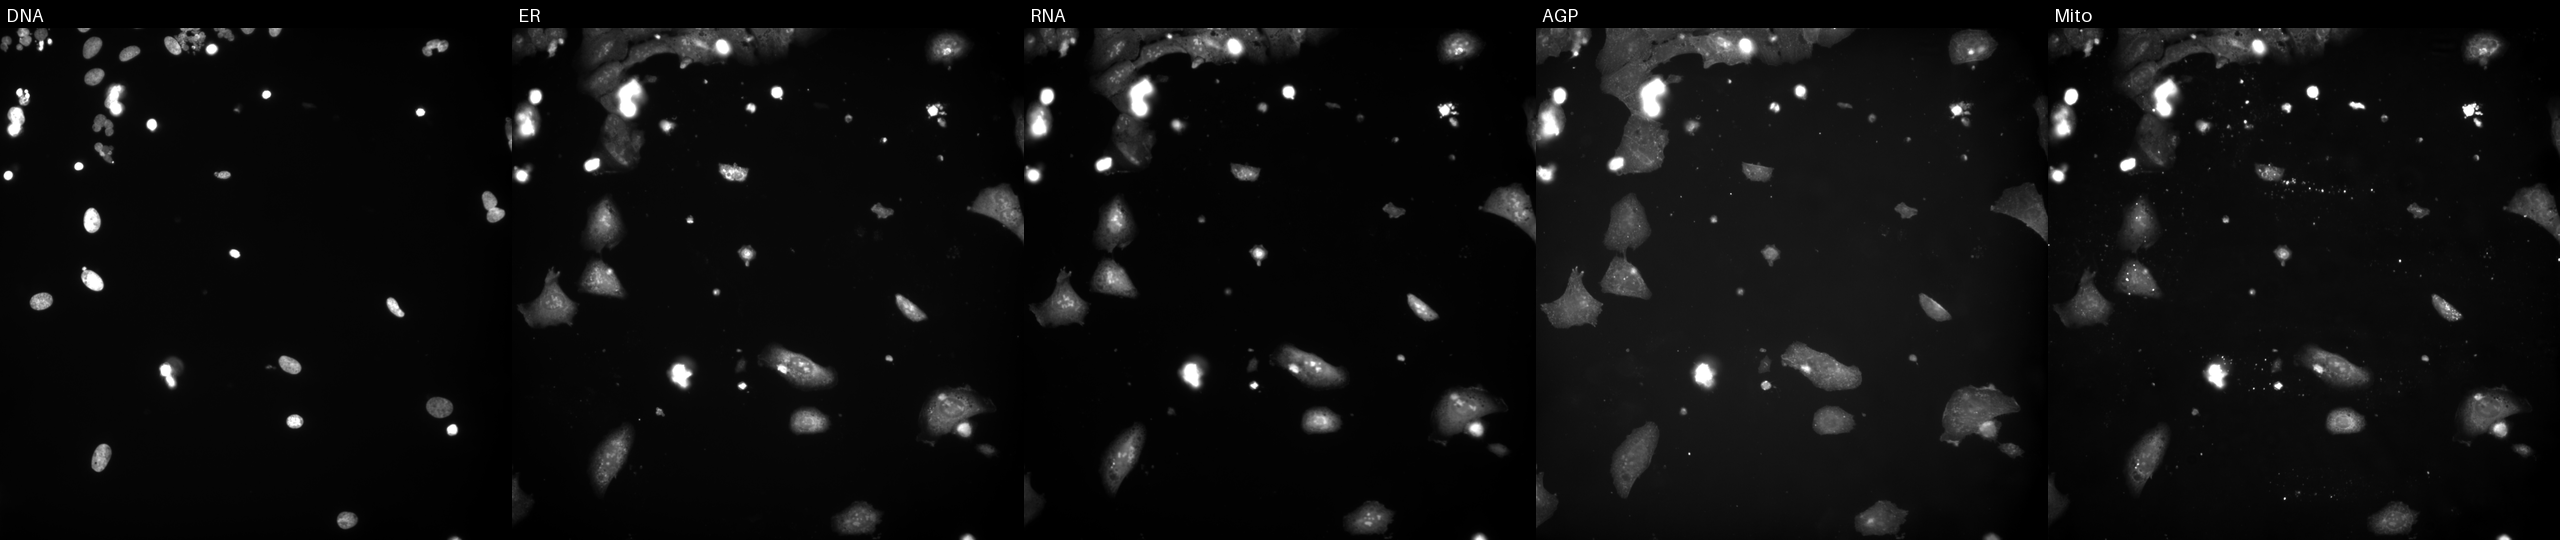
Five-channel Cell Painting image of U2OS cells treated with a small-molecule compound (InChIKey DELLOEULSHGYCG-UHFFFAOYSA-N). From left to right: DNA (nuclei); ER (endoplasmic reticulum); RNA (nucleoli and cytoplasmic RNA); AGP (actin cytoskeleton, Golgi, and plasma membrane); Mito (mitochondria). Source 9, plate GR00003382, well G28.